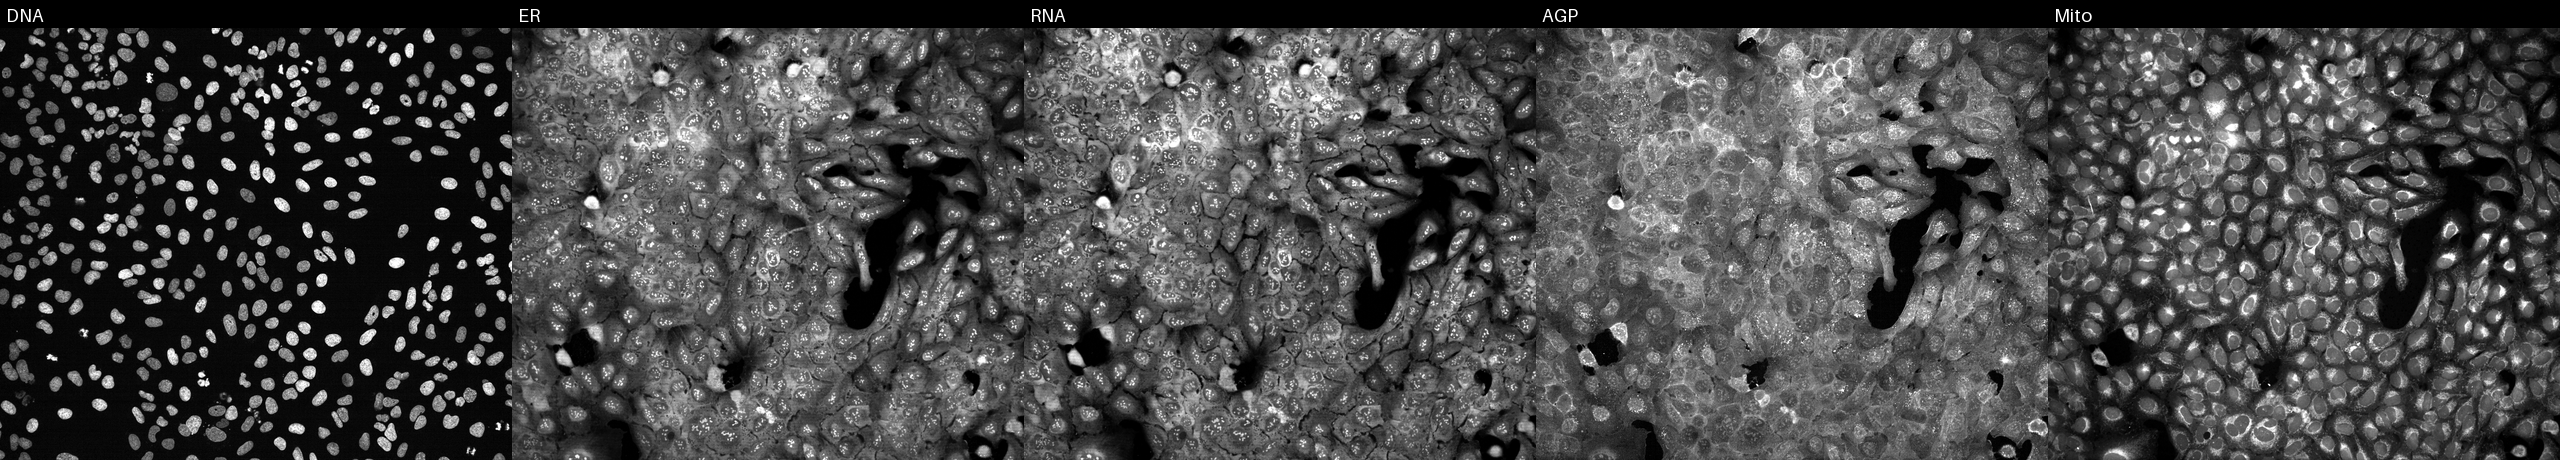
JUMP Cell Painting — CRISPR plate. U2OS cells following CRISPR knockout of NANS. The five panels, left to right, show DNA, ER, RNA, AGP, and Mito.